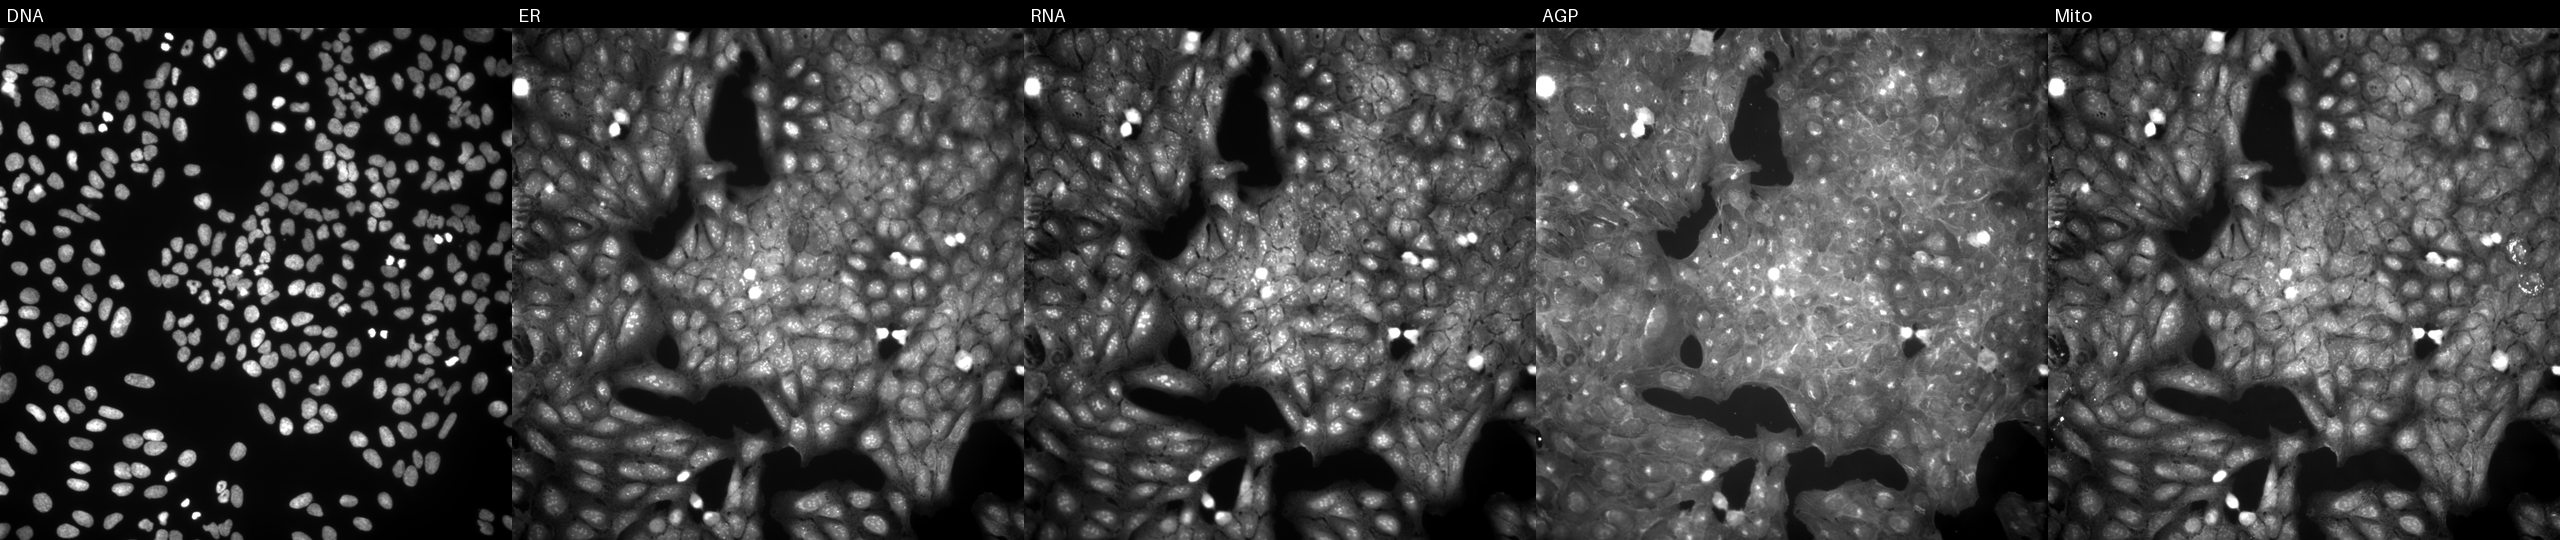
JUMP Cell Painting — COMPOUND plate. U2OS cells perturbed with a small-molecule compound (InChIKey UAMAZXUZRFKZDN-UHFFFAOYSA-N). The five panels, left to right, show DNA (nuclei); ER (endoplasmic reticulum); RNA (nucleoli and cytoplasmic RNA); AGP (actin cytoskeleton, Golgi, and plasma membrane); Mito (mitochondria).